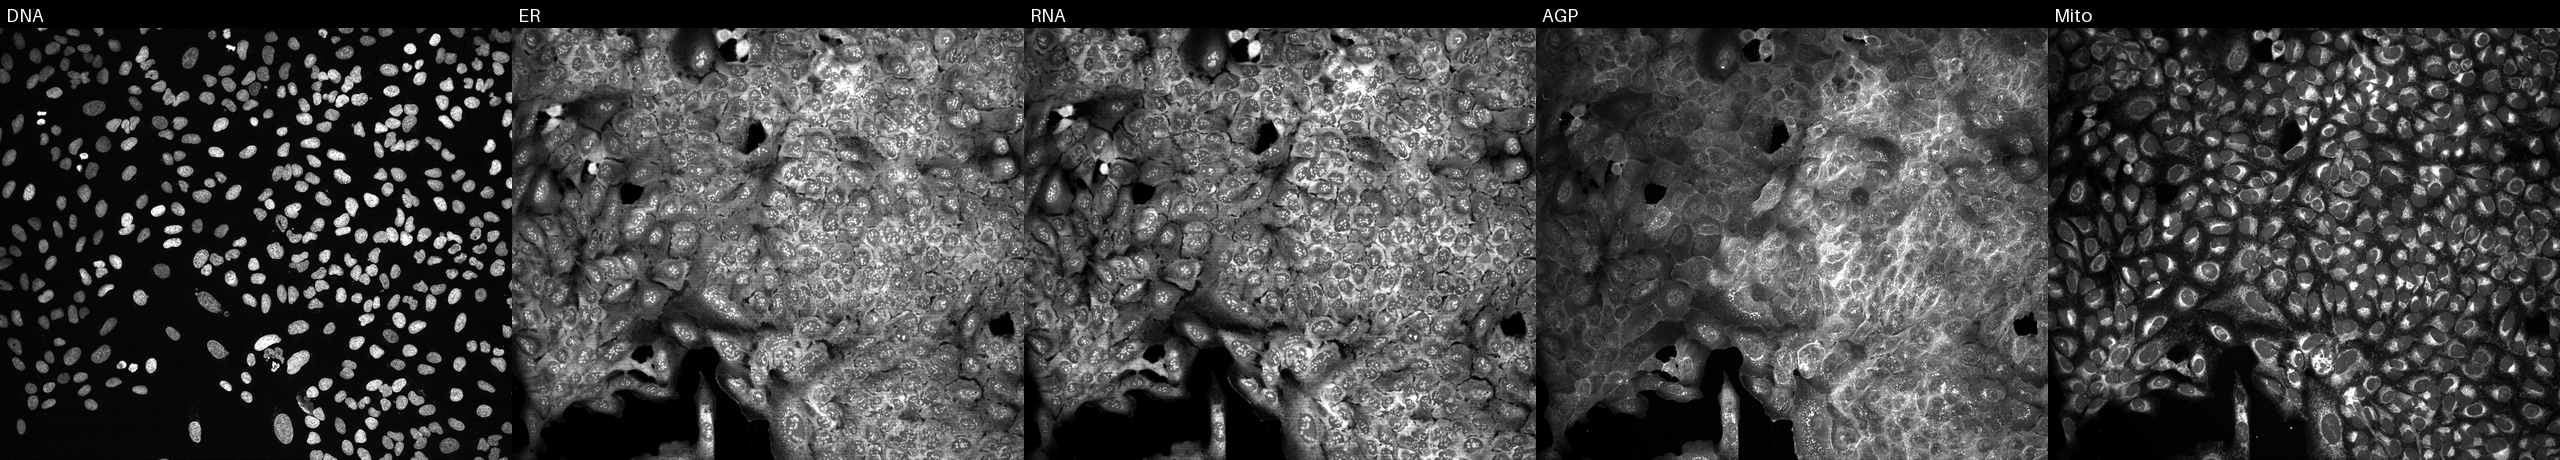
This image strip shows the five Cell Painting channels for a single field of U2OS cells CRISPR-edited to disrupt PCSK2 (JUMP id JCP2022_804967). The five panels, left to right, show DNA (nuclei); ER (endoplasmic reticulum); RNA (nucleoli and cytoplasmic RNA); AGP (actin cytoskeleton, Golgi, and plasma membrane); Mito (mitochondria). Source 13, plate CP-CC9-R6-19, well E21.